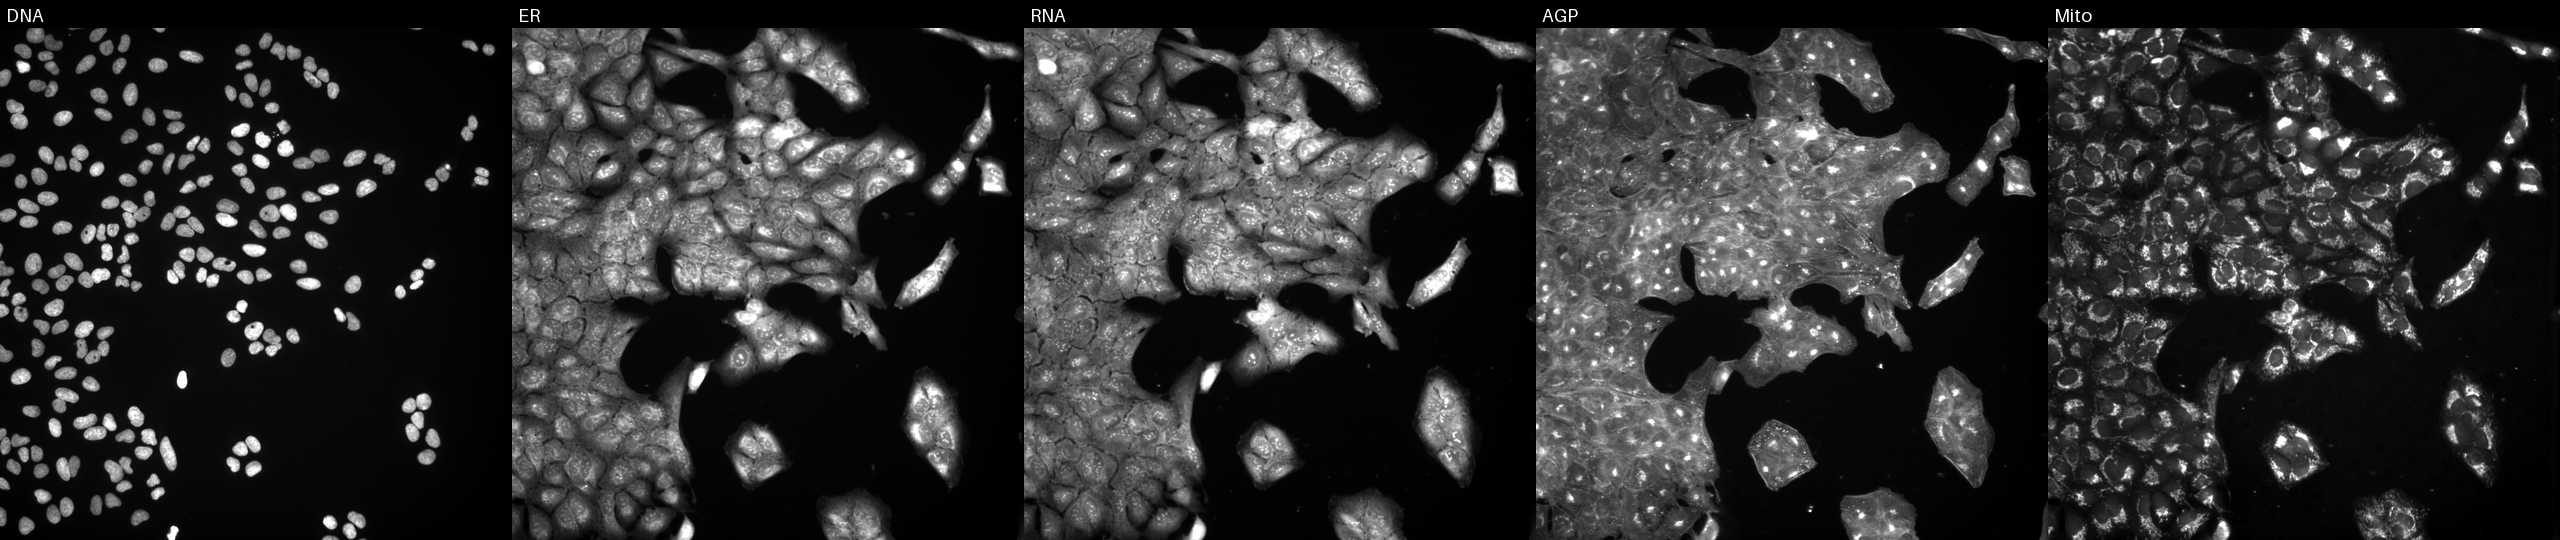
This image strip shows the five Cell Painting channels for a single field of U2OS cells perturbed with a small-molecule compound (InChIKey DMWVGXGXHPOEPT-UHFFFAOYSA-N). Panels show, left to right, Hoechst 33342, concanavalin A, SYTO 14, phalloidin and WGA, MitoTracker.